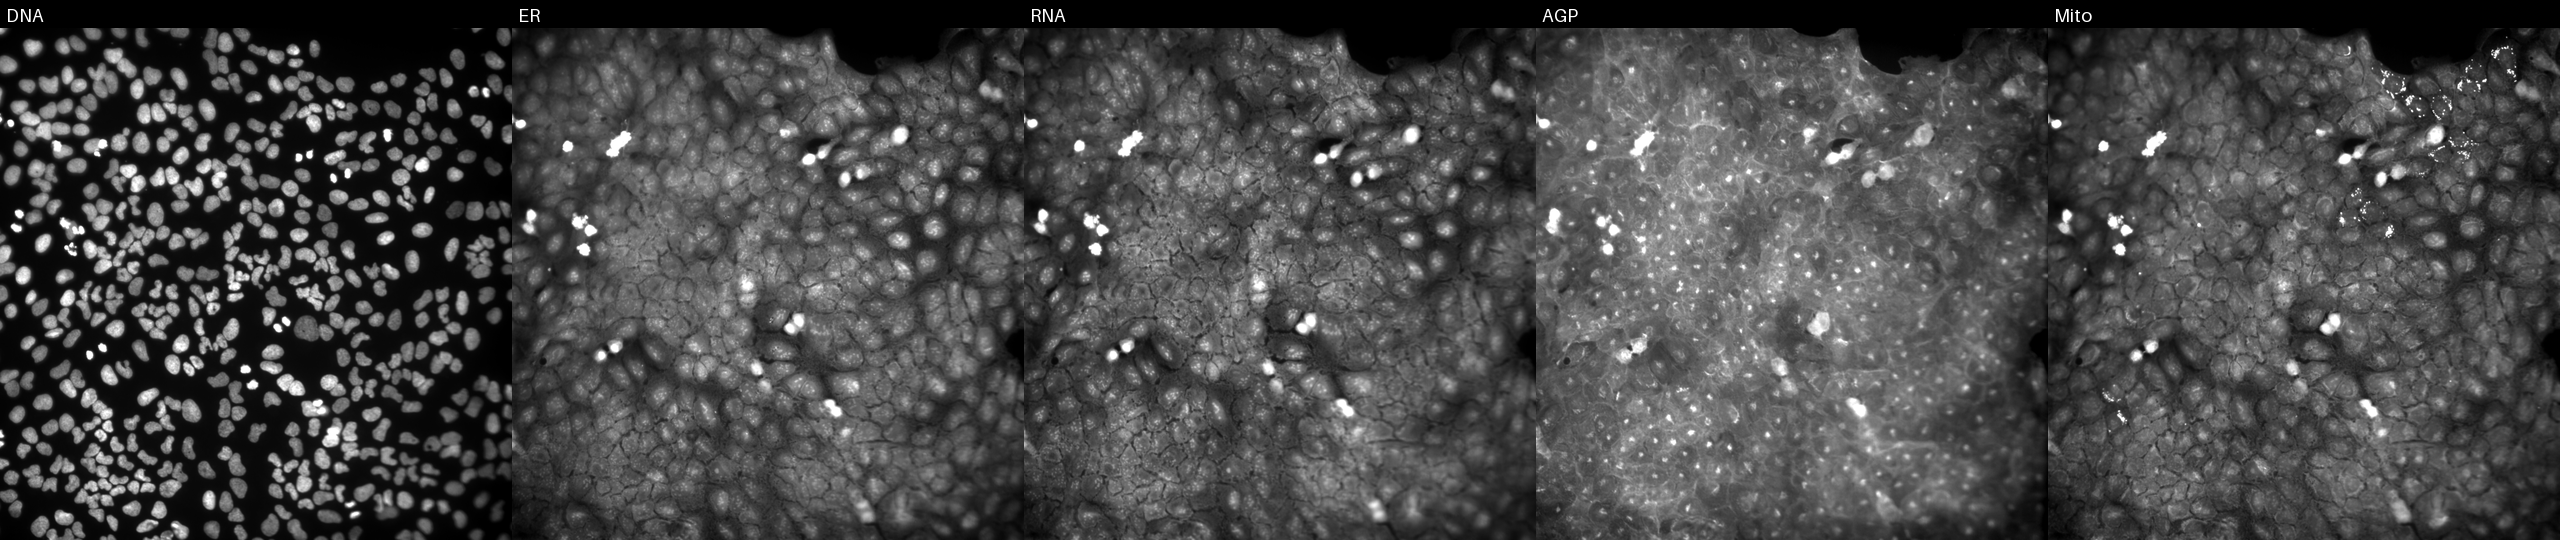
From left to right: DNA (nuclei); ER (endoplasmic reticulum); RNA (nucleoli and cytoplasmic RNA); AGP (actin cytoskeleton, Golgi, and plasma membrane); Mito (mitochondria). U2OS osteosarcoma cells treated with a small-molecule compound (InChIKey YJLMWNONTVTPLE-UHFFFAOYSA-N) (JUMP id JCP2022_108854). Cell Painting assay, JUMP-CP dataset. Source 9, plate GR00003381, well W46.